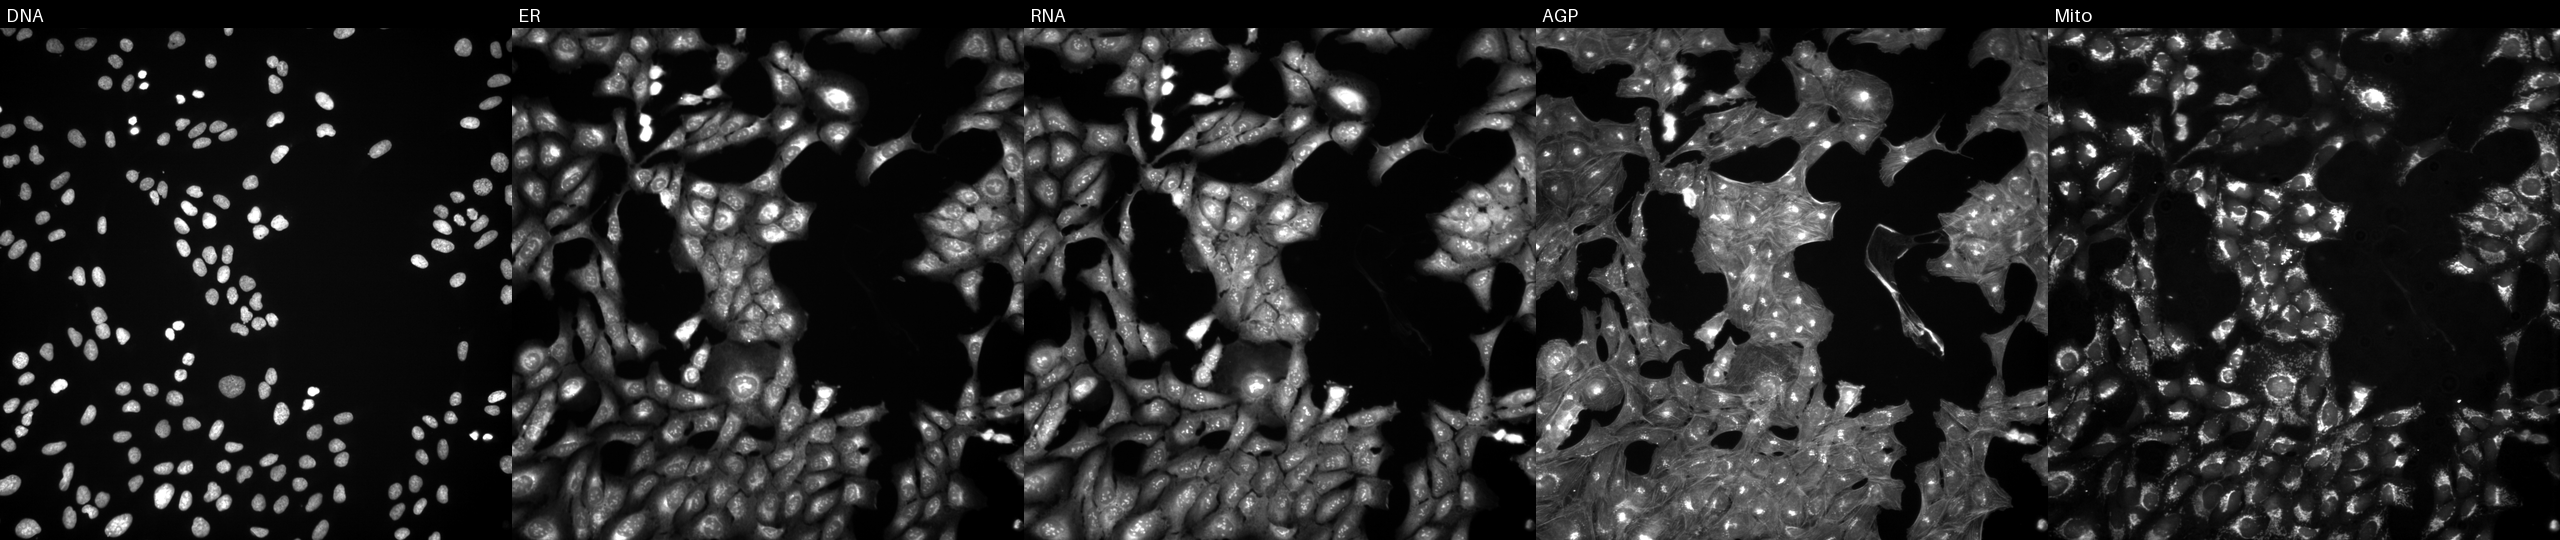
Five-channel Cell Painting image of U2OS cells perturbed with a small-molecule compound. Channels (left→right): DNA (nuclei); ER (endoplasmic reticulum); RNA (nucleoli and cytoplasmic RNA); AGP (actin cytoskeleton, Golgi, and plasma membrane); Mito (mitochondria).